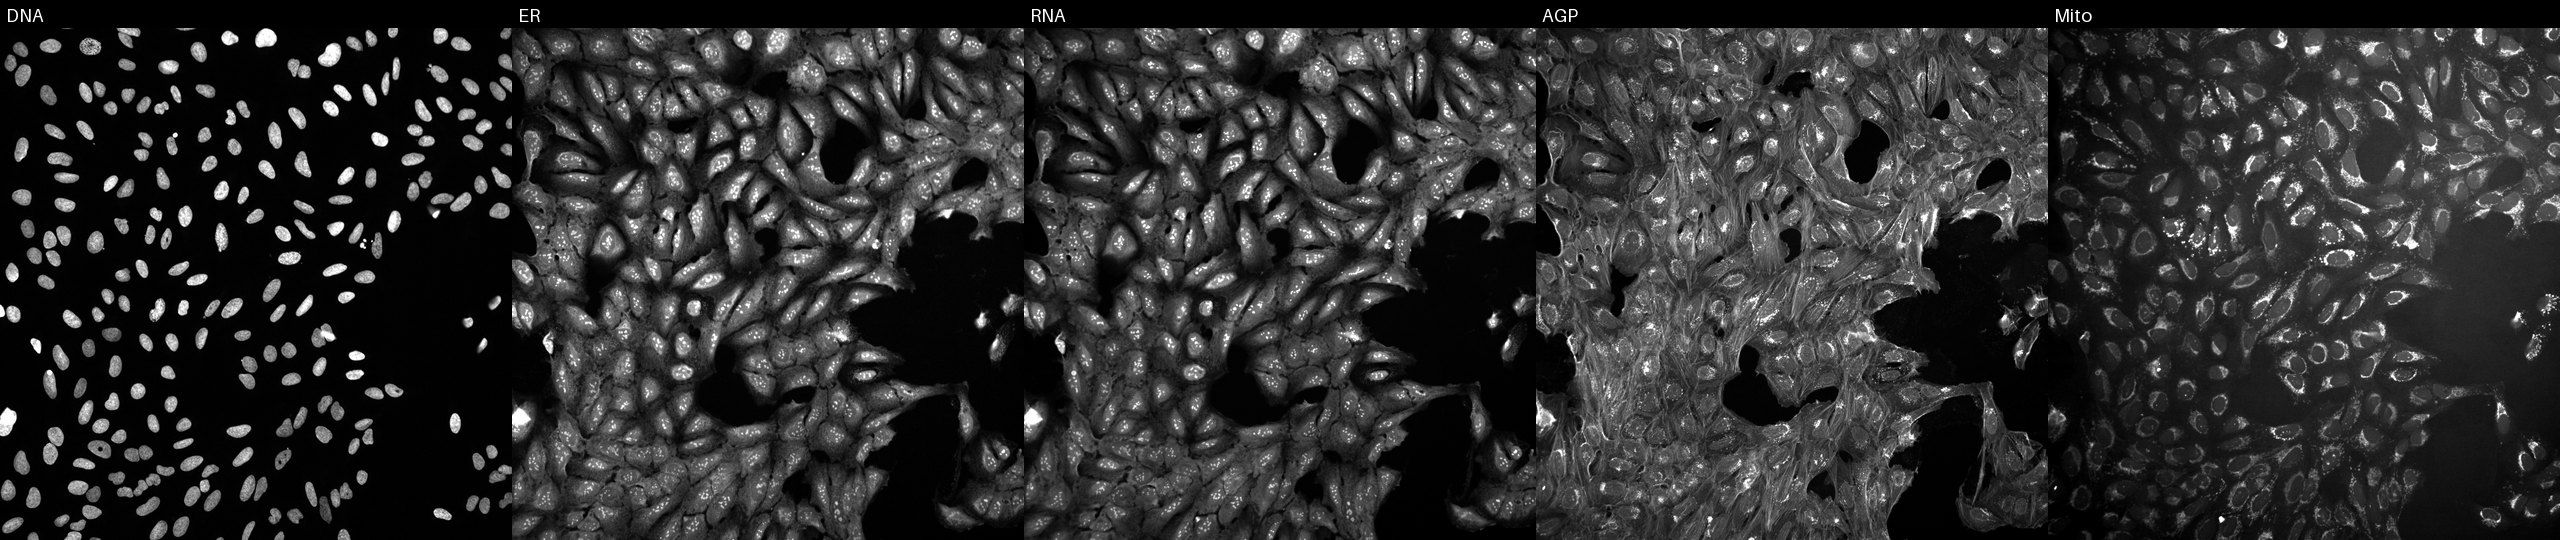
Five-channel Cell Painting image of U2OS cells perturbed with a small-molecule compound. The five panels, left to right, show Hoechst 33342, concanavalin A, SYTO 14, phalloidin and WGA, MitoTracker.